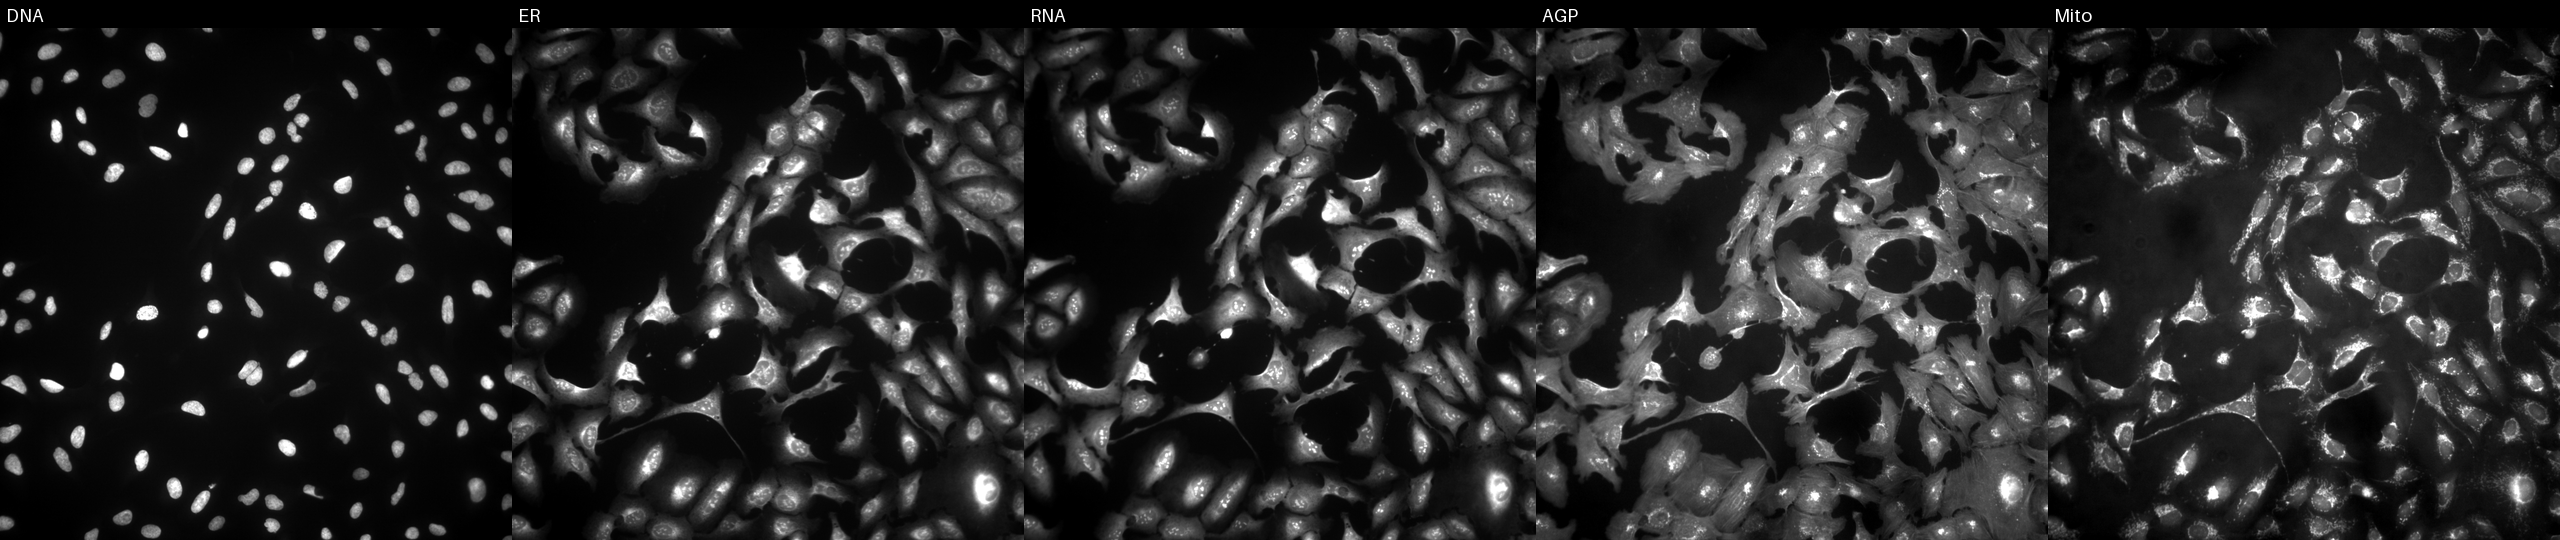
U2OS cells, Cell Painting assay, overexpressing SERPINE1 via ORF transduction. Panels show, left to right, DNA (nuclei); ER (endoplasmic reticulum); RNA (nucleoli and cytoplasmic RNA); AGP (actin cytoskeleton, Golgi, and plasma membrane); Mito (mitochondria). Each panel is percentile-stretched 16-bit fluorescence. Source 4, plate BR00123506, well K22.